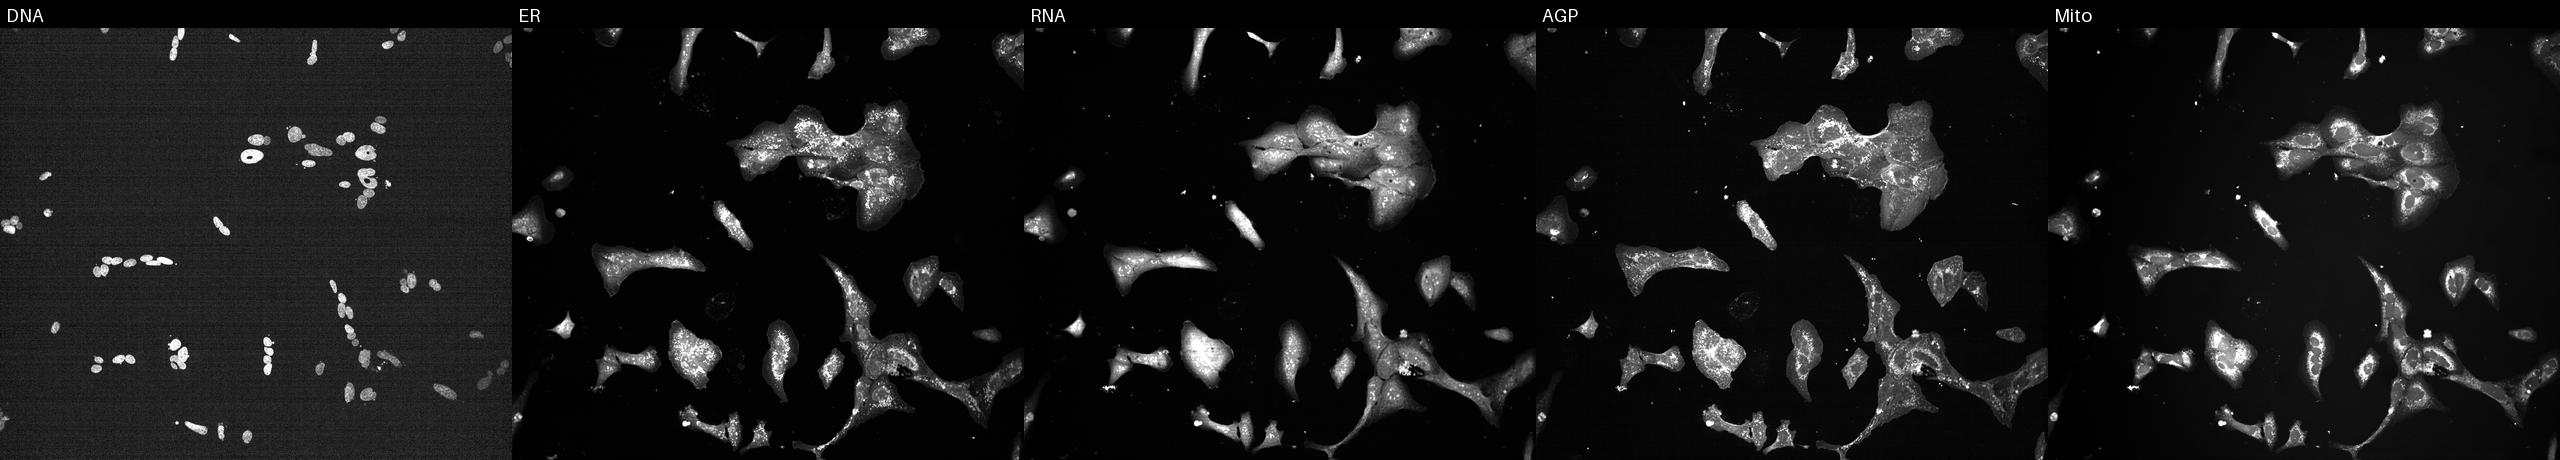
Panels show, left to right, DNA (nuclei); ER (endoplasmic reticulum); RNA (nucleoli and cytoplasmic RNA); AGP (actin cytoskeleton, Golgi, and plasma membrane); Mito (mitochondria). U2OS osteosarcoma cells exposed to a small-molecule compound (InChIKey JOOXLOJCABQBSG-UHFFFAOYSA-N) [SMILES: Cc1c[nH]c(=Nc2ccc(OCCN3CCCC3)cc2)[nH]c1=Nc1cccc(S(=O)(=O)NC(C)(C)C)c1]. Cell Painting assay, JUMP-CP dataset. Source 7, plate CP1-SC1-25, well M22.